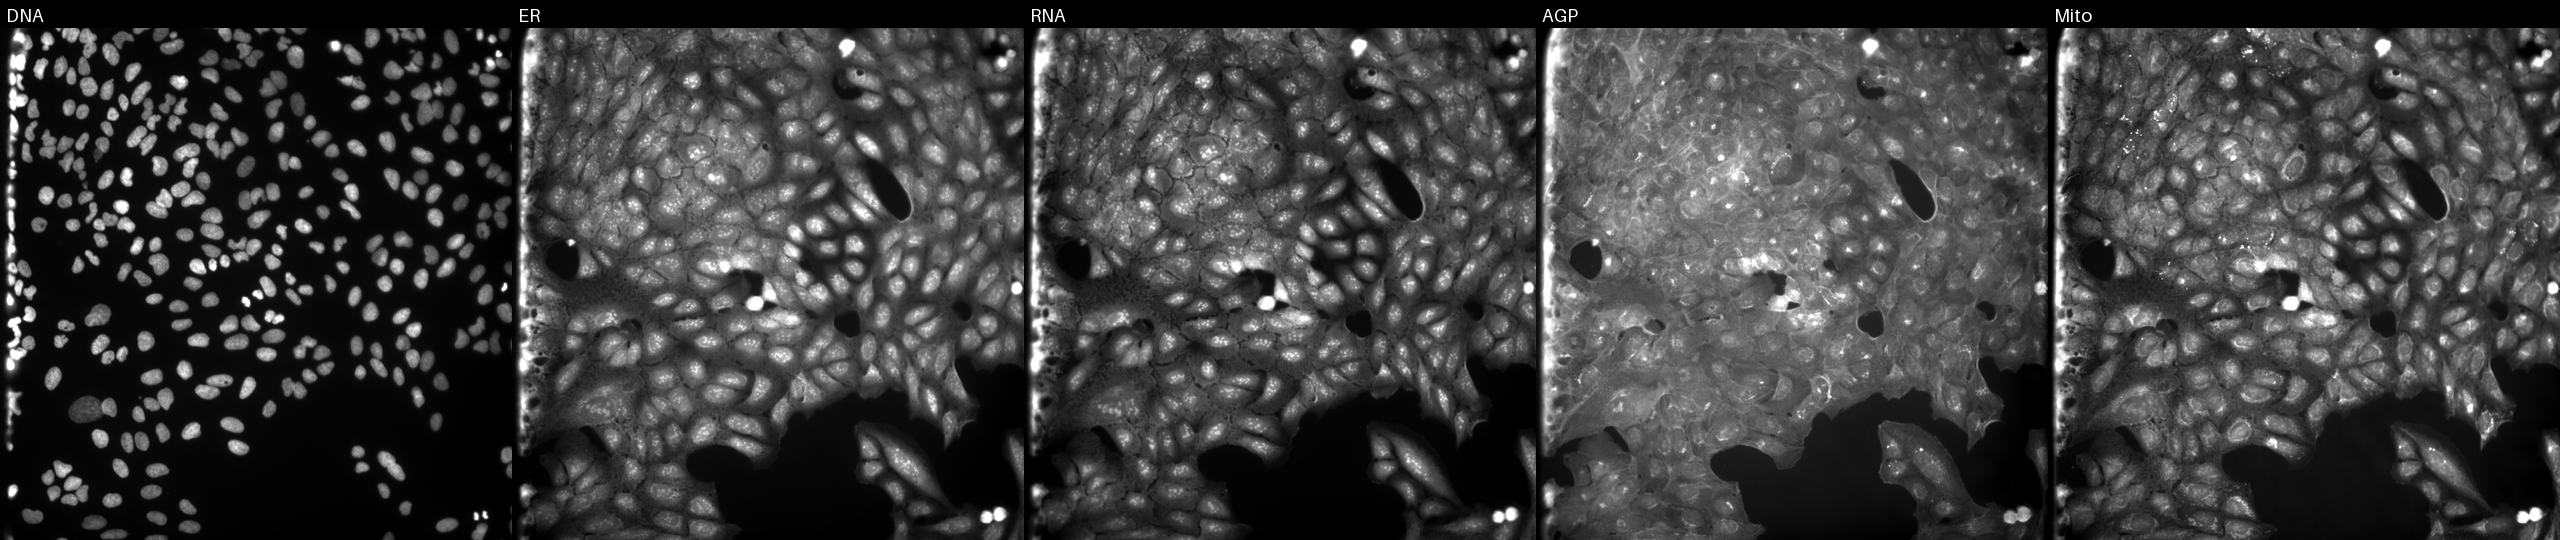
JUMP Cell Painting — COMPOUND plate. U2OS cells perturbed with a small-molecule compound (InChIKey YBOZRPPSBVIHGJ-UHFFFAOYSA-N) (JUMP id JCP2022_107424). From left to right: DNA, ER, RNA, AGP, and Mito.